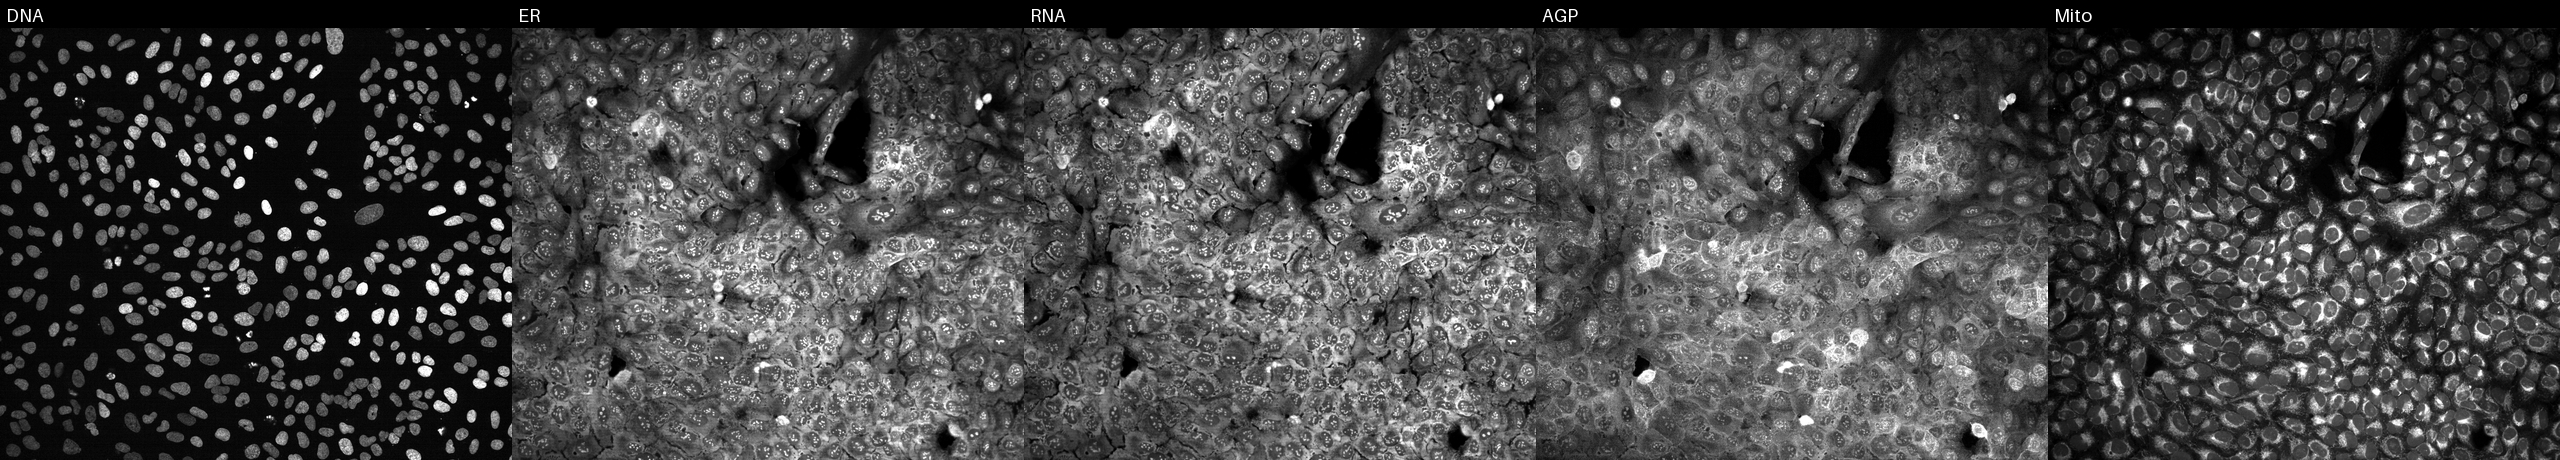
Five-channel Cell Painting image of U2OS cells following CRISPR knockout of PIGL (JUMP id JCP2022_805145). Channels (left→right): Hoechst 33342, concanavalin A, SYTO 14, phalloidin and WGA, MitoTracker. Source 13, plate CP-CC9-R4-03, well P12.